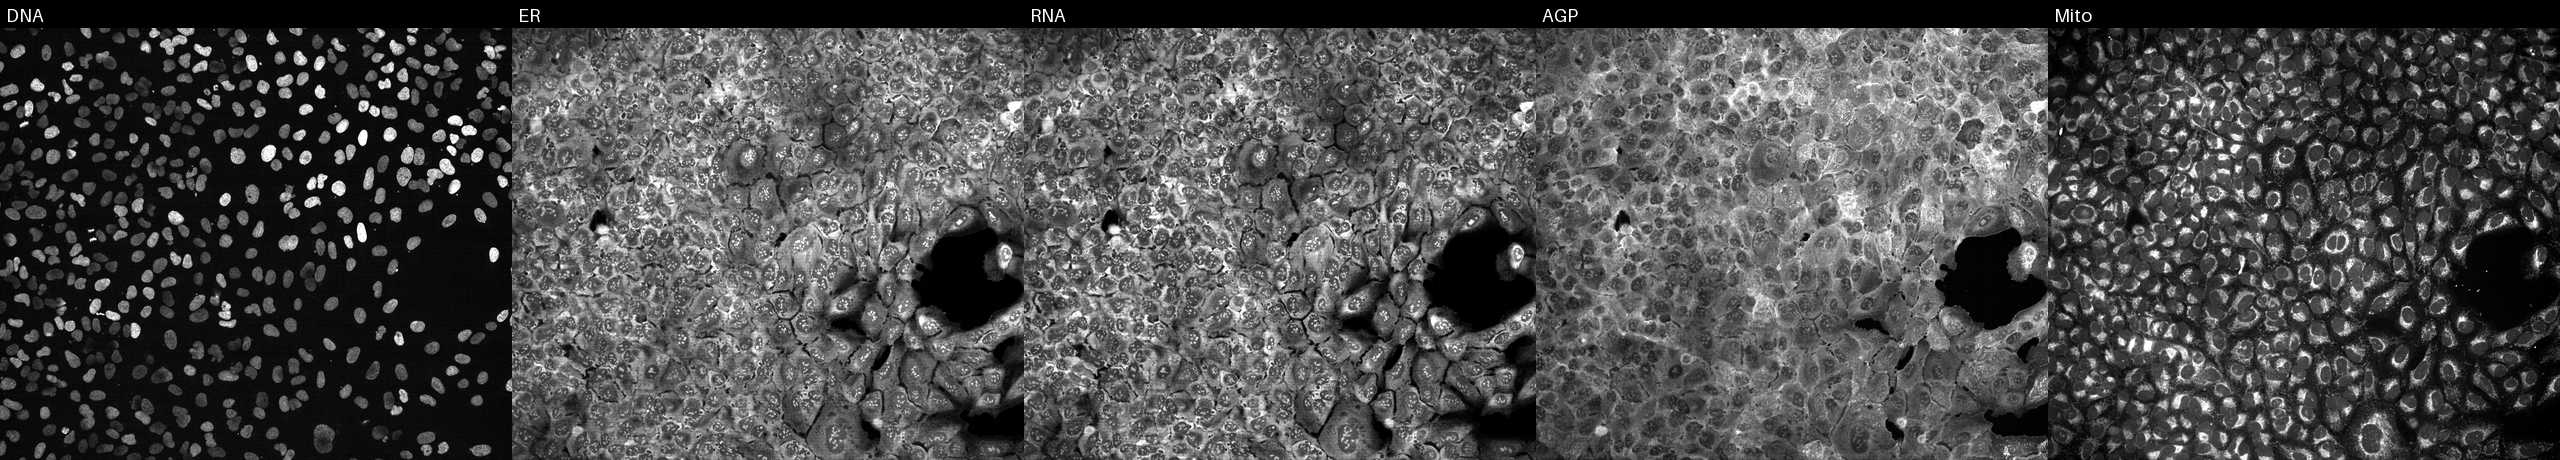
The five panels, left to right, show Hoechst 33342, concanavalin A, SYTO 14, phalloidin and WGA, MitoTracker. U2OS osteosarcoma cells CRISPR-edited to disrupt SCARB2 (JUMP id JCP2022_806195). Cell Painting assay, JUMP-CP dataset.